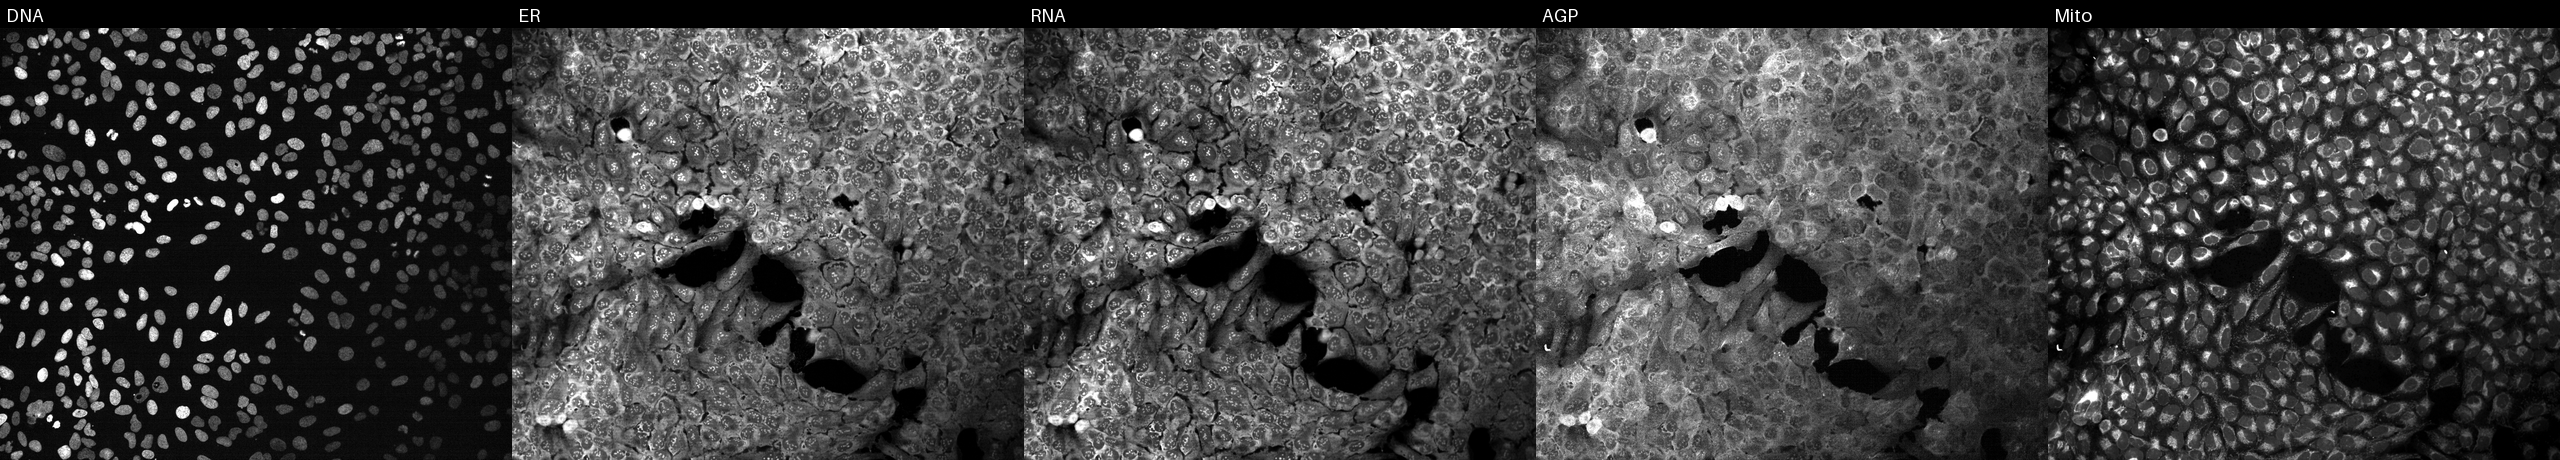
Five-channel Cell Painting image of U2OS cells CRISPR-edited to disrupt FKBP14. Panels show, left to right, DNA (nuclei); ER (endoplasmic reticulum); RNA (nucleoli and cytoplasmic RNA); AGP (actin cytoskeleton, Golgi, and plasma membrane); Mito (mitochondria). Source 13, plate CP-CC9-R3-02, well N22.